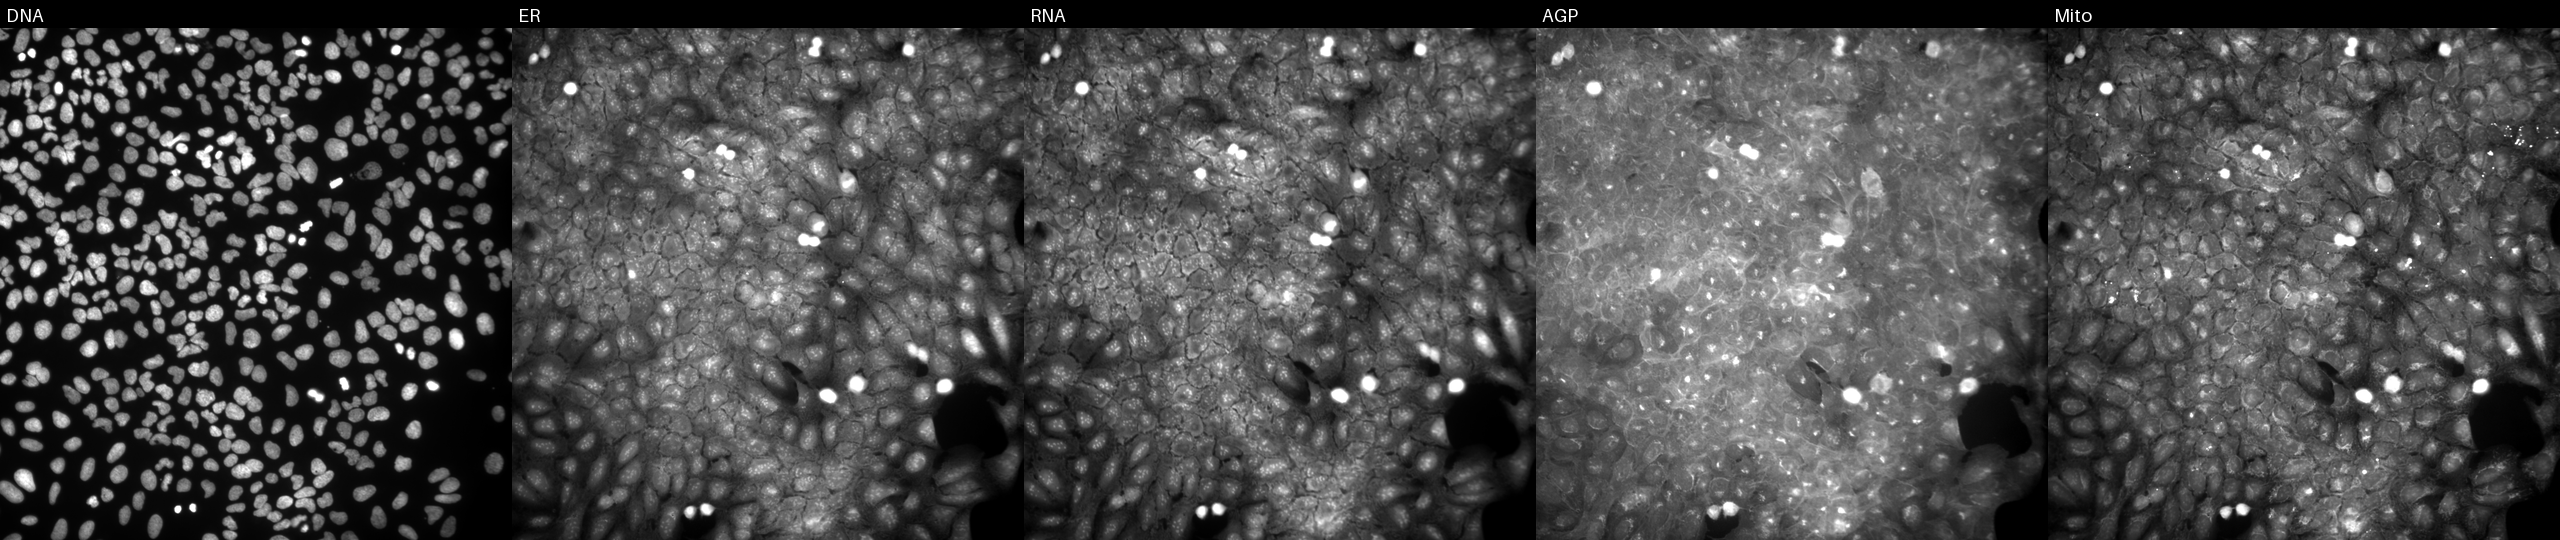
From left to right: Hoechst 33342, concanavalin A, SYTO 14, phalloidin and WGA, MitoTracker. U2OS osteosarcoma cells exposed to a small-molecule compound (InChIKey PJNFTDAPKXTSQV-UHFFFAOYSA-N) (JUMP id JCP2022_069017). Cell Painting assay, JUMP-CP dataset. Source 9, plate GR00003381, well H41.